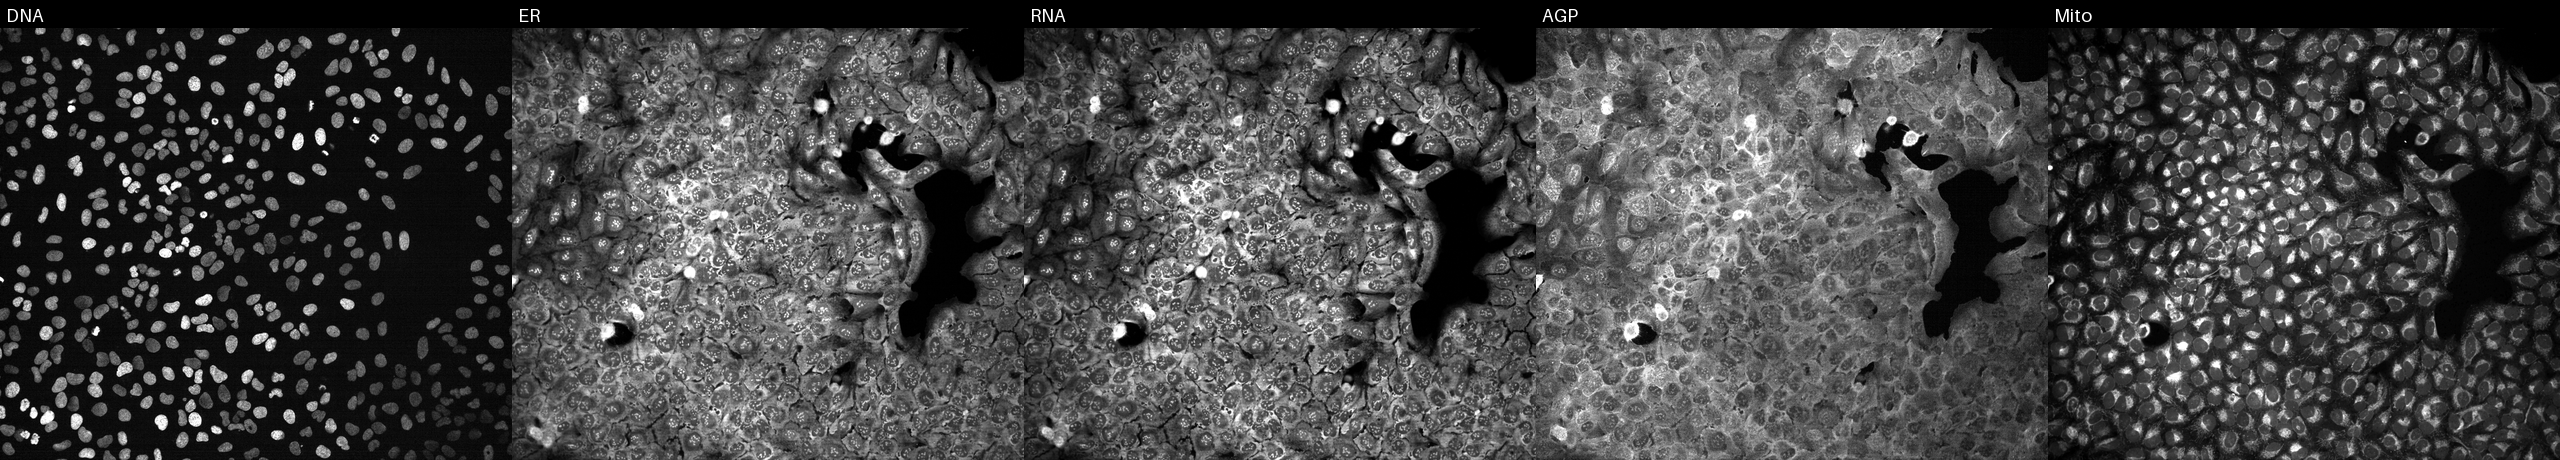
JUMP Cell Painting — CRISPR plate. U2OS cells with a non-targeting CRISPR guide (negative control). Channels (left→right): DNA, ER, RNA, AGP, and Mito. Source 13, plate CP-CC9-R3-02, well F23.